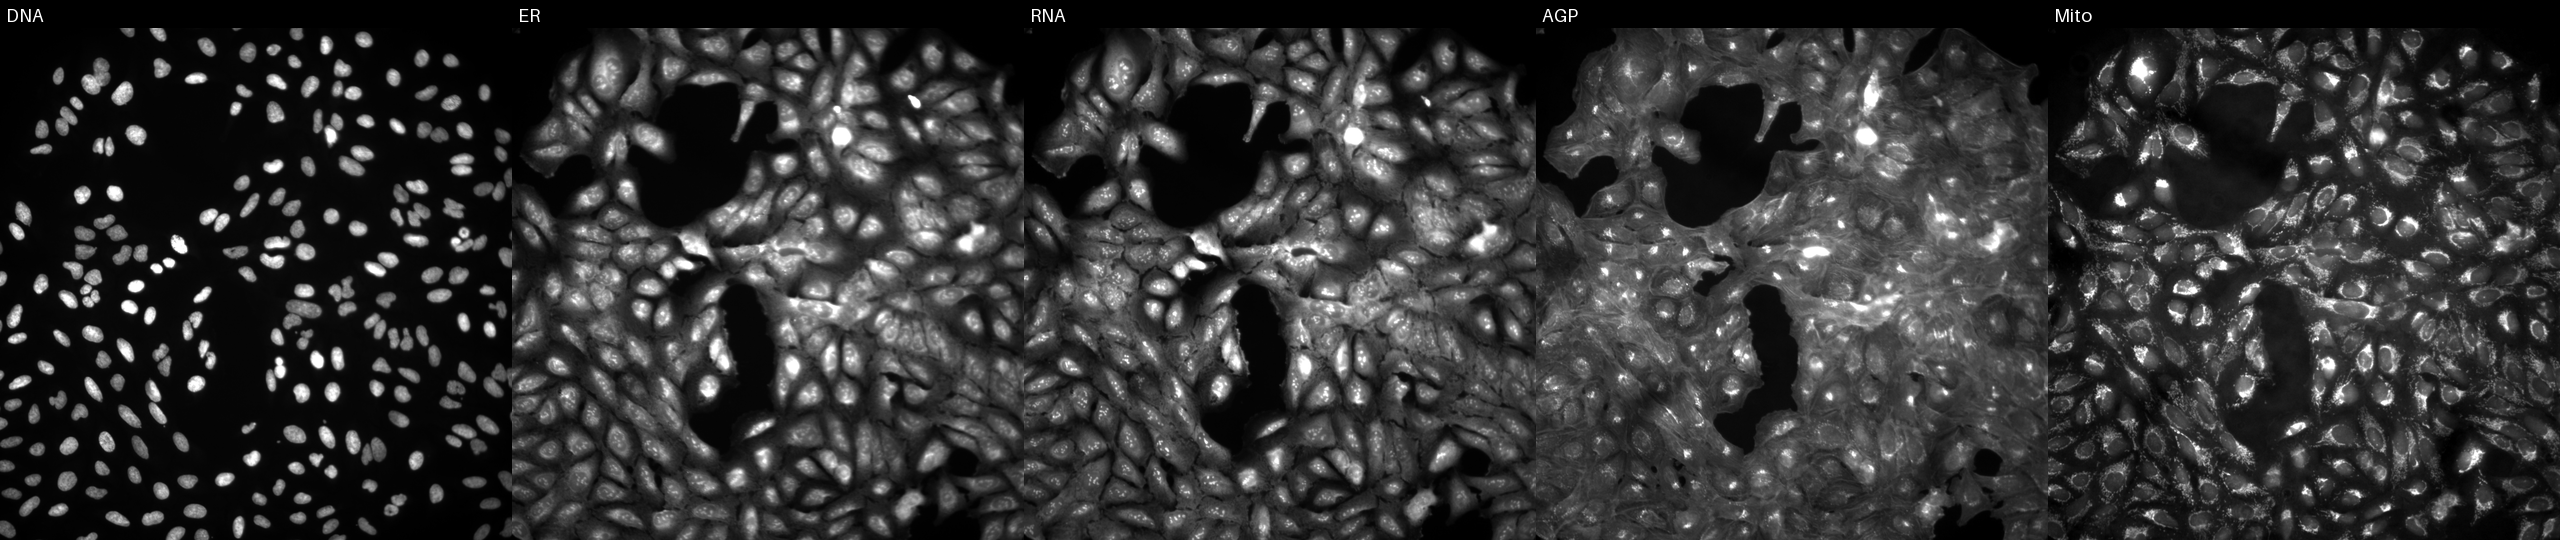
High-content fluorescence microscopy (Cell Painting). Cell line: U2OS. Perturbation: in an empty control well (no perturbation) (JUMP id JCP2022_999999). Channels (left→right): DNA, ER, RNA, AGP, and Mito.